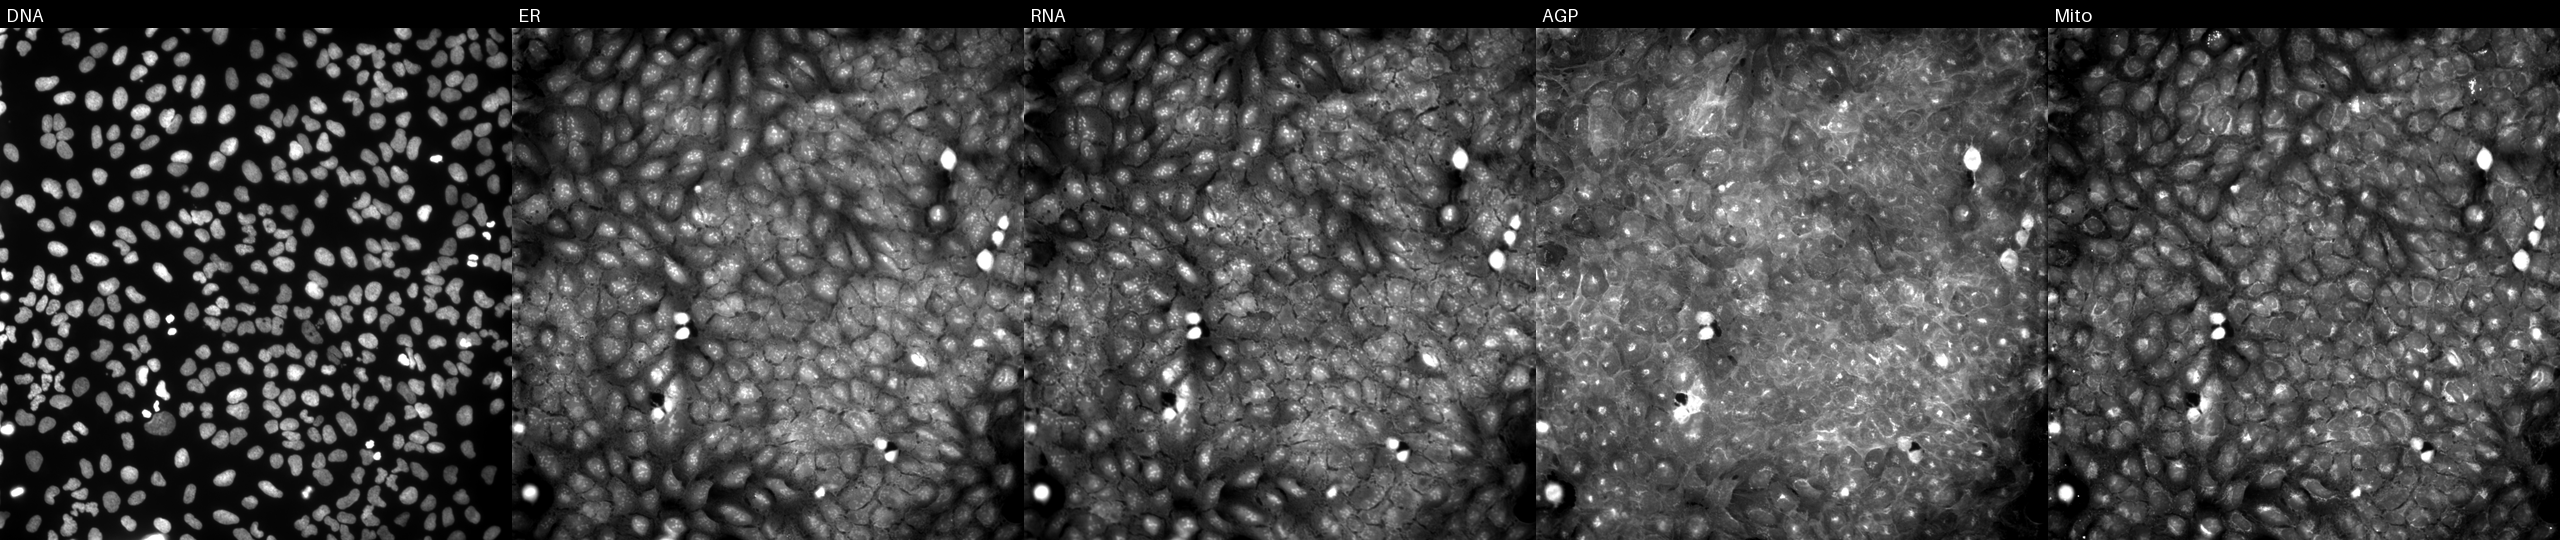
This image strip shows the five Cell Painting channels for a single field of U2OS cells perturbed with a small-molecule compound. Panels show, left to right, DNA, ER, RNA, AGP, and Mito.